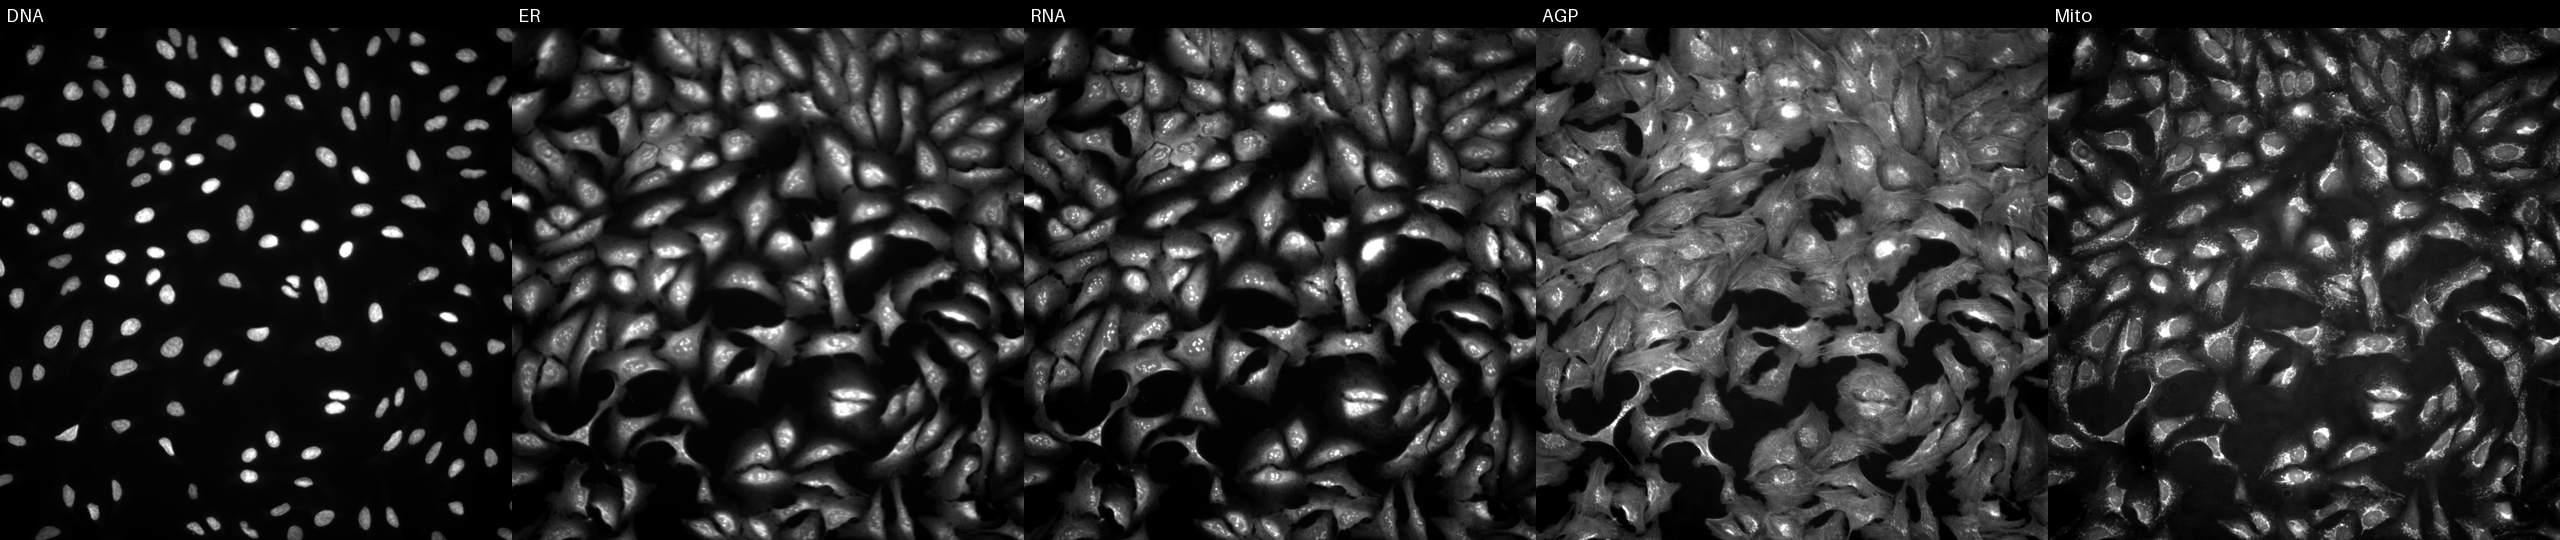
JUMP Cell Painting — ORF plate. U2OS cells transduced with an ORF construct for PNKD. Channels (left→right): Hoechst 33342, concanavalin A, SYTO 14, phalloidin and WGA, MitoTracker.